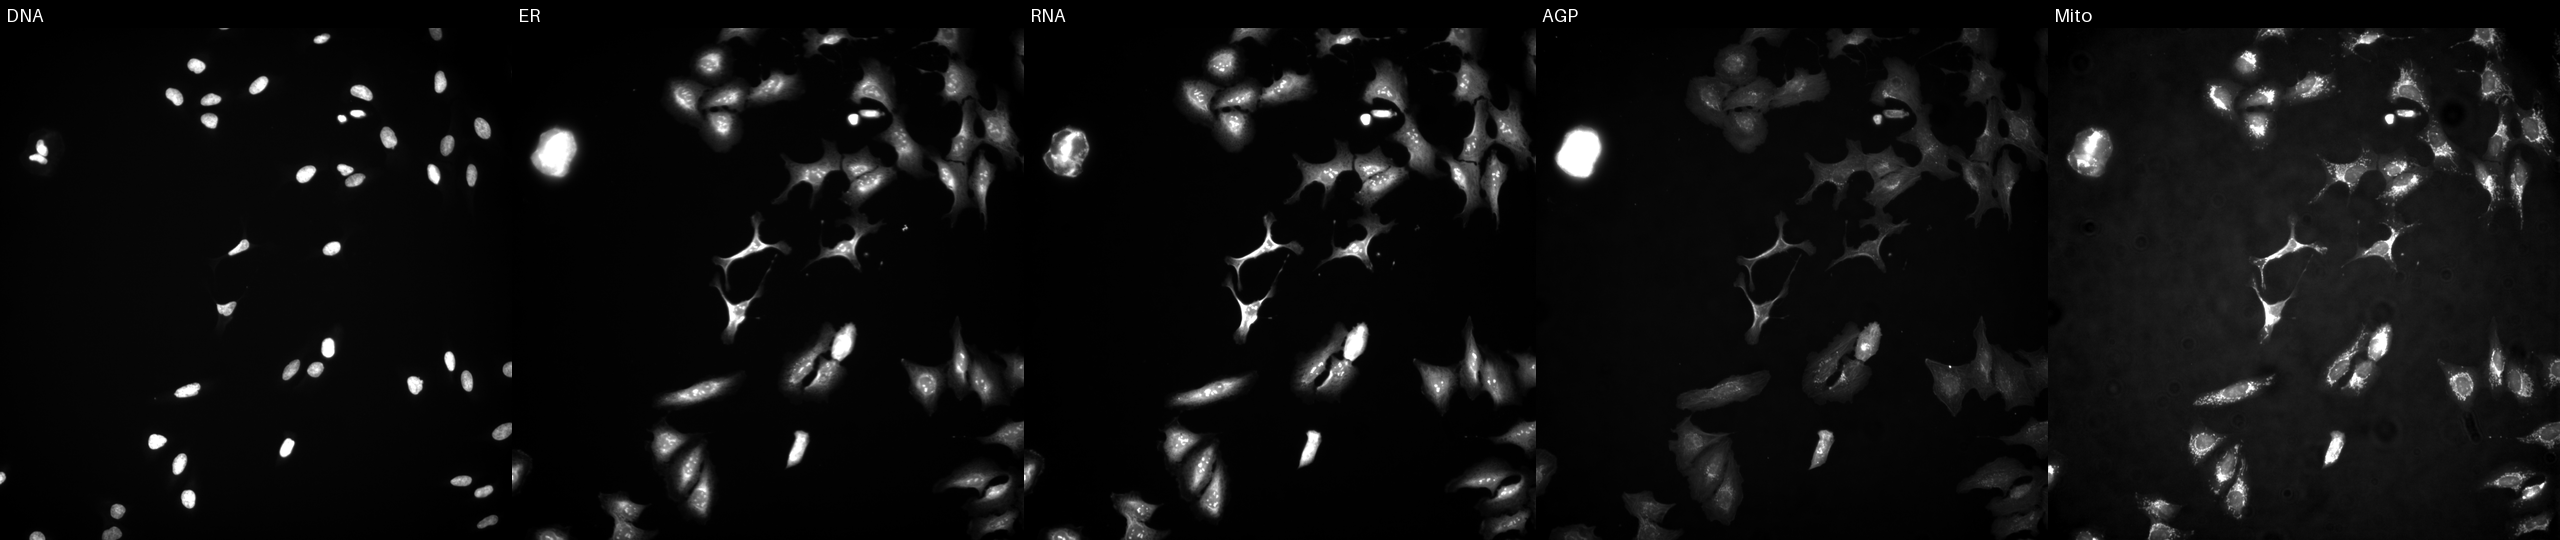
Panels show, left to right, DNA, ER, RNA, AGP, and Mito. U2OS osteosarcoma cells overexpressing TSC22D4 via ORF transduction (JUMP id JCP2022_903981). Cell Painting assay, JUMP-CP dataset. Source 4, plate BR00124787, well I09.